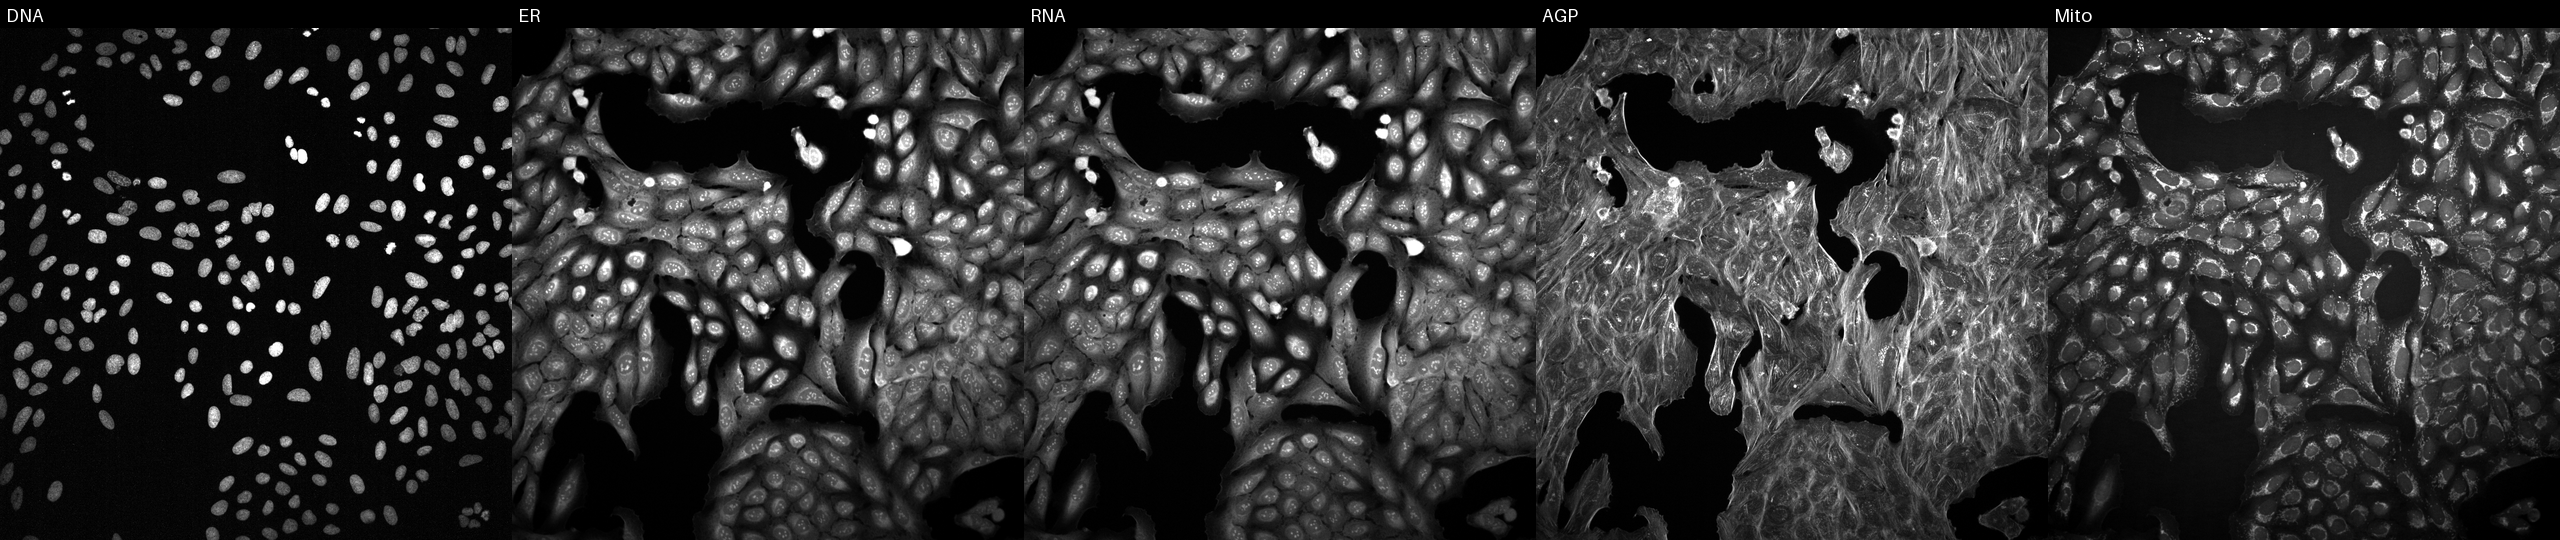
This image strip shows the five Cell Painting channels for a single field of U2OS cells perturbed with a small-molecule compound (InChIKey JDKKNQACNITFEA-UHFFFAOYSA-N). The five panels, left to right, show DNA (nuclei); ER (endoplasmic reticulum); RNA (nucleoli and cytoplasmic RNA); AGP (actin cytoskeleton, Golgi, and plasma membrane); Mito (mitochondria).